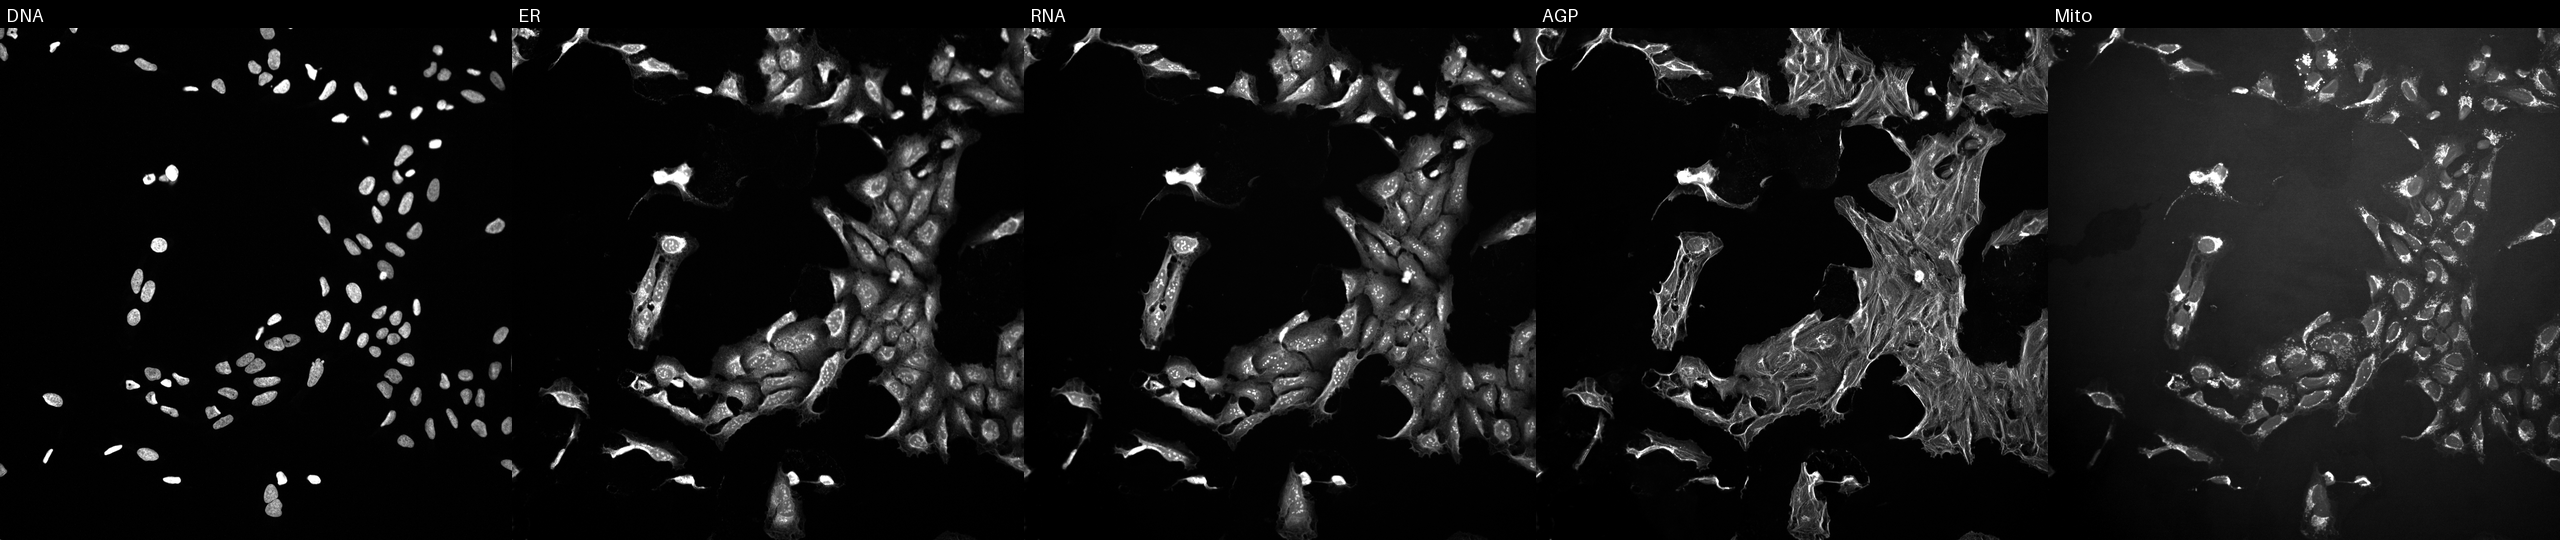
High-content fluorescence microscopy (Cell Painting). Cell line: U2OS. Perturbation: treated with a small-molecule compound (InChIKey TXUZVZSFRXZGTL-UHFFFAOYSA-N). From left to right: DNA (nuclei); ER (endoplasmic reticulum); RNA (nucleoli and cytoplasmic RNA); AGP (actin cytoskeleton, Golgi, and plasma membrane); Mito (mitochondria).